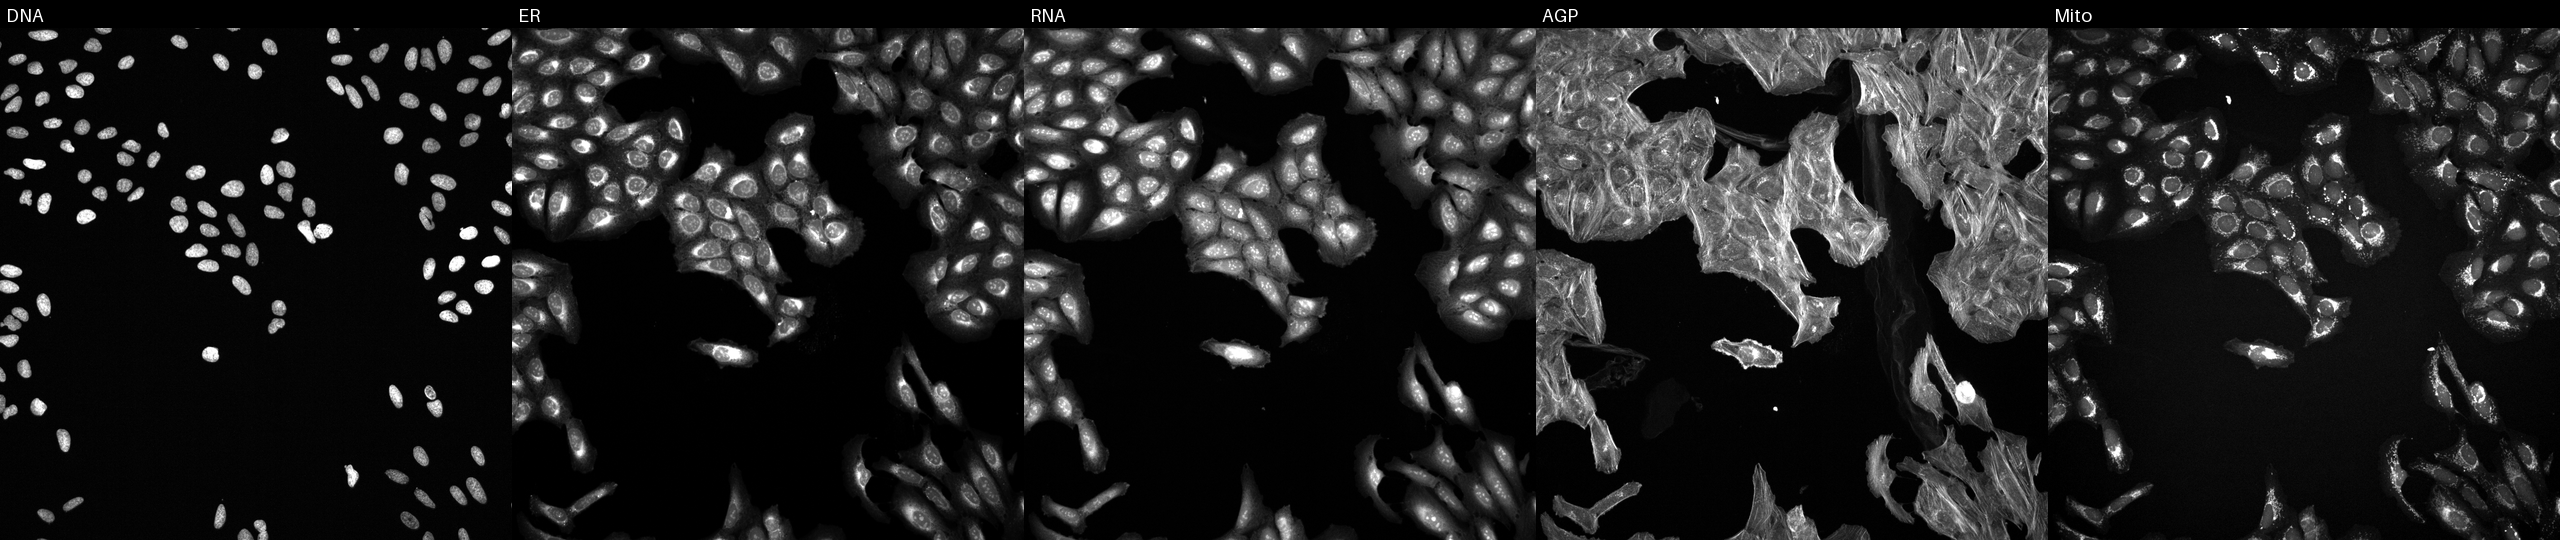
From left to right: DNA, ER, RNA, AGP, and Mito. U2OS osteosarcoma cells exposed to a small-molecule compound (InChIKey PHLBKPHSAVXXEF-UHFFFAOYSA-N) (JUMP id JCP2022_068606). Cell Painting assay, JUMP-CP dataset.